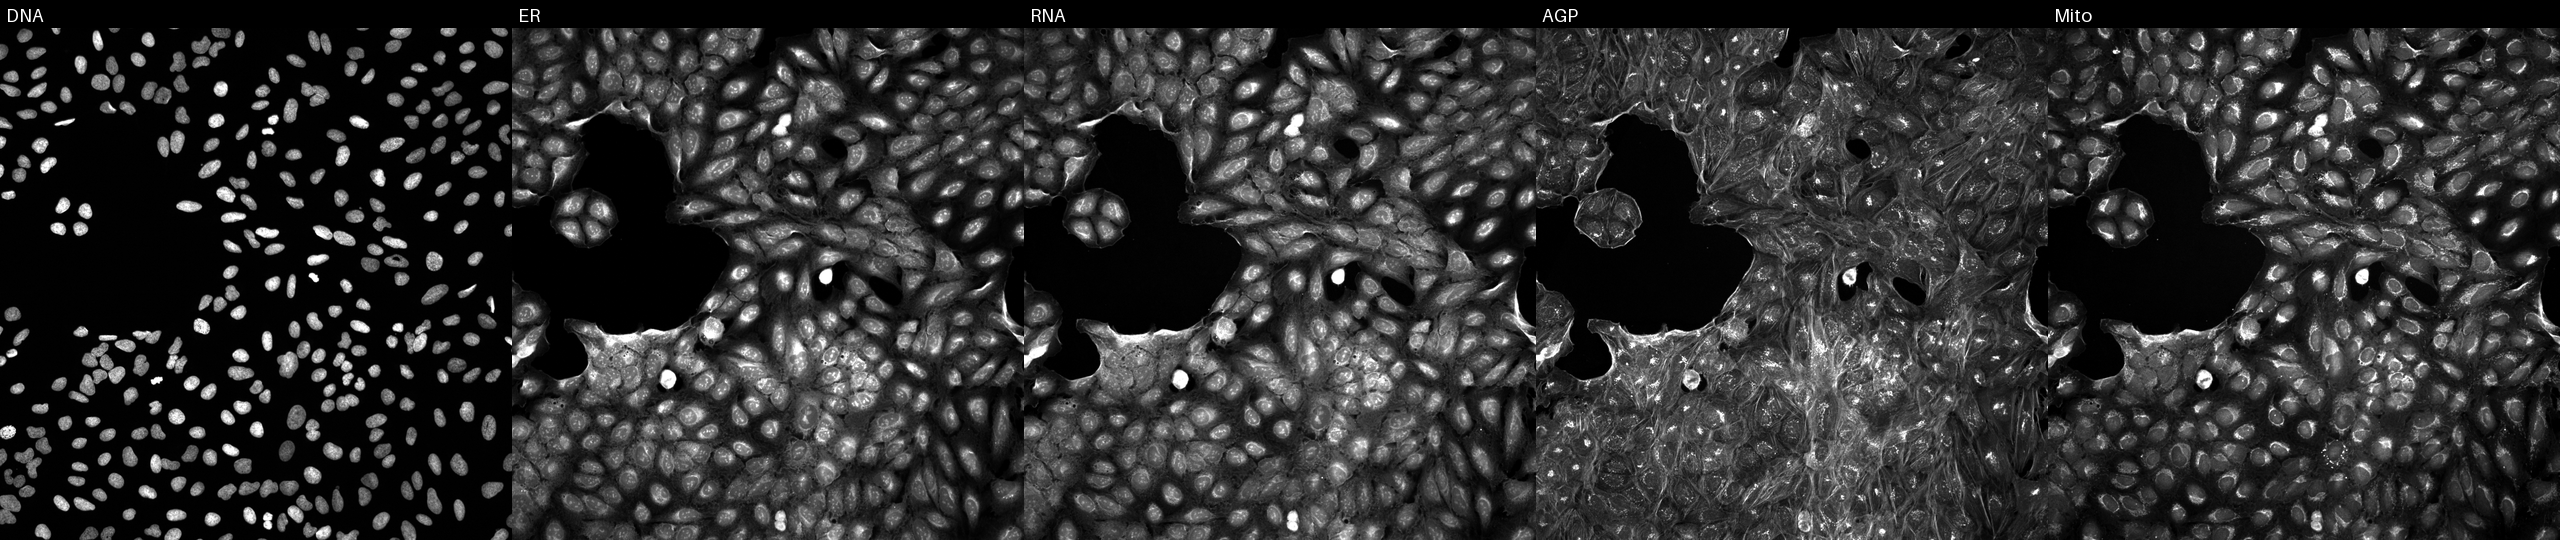
Five-channel Cell Painting image of U2OS cells treated with a small-molecule compound (JUMP id JCP2022_014430). The five panels, left to right, show Hoechst 33342, concanavalin A, SYTO 14, phalloidin and WGA, MitoTracker. Source 5, plate APTJUM105, well A03.